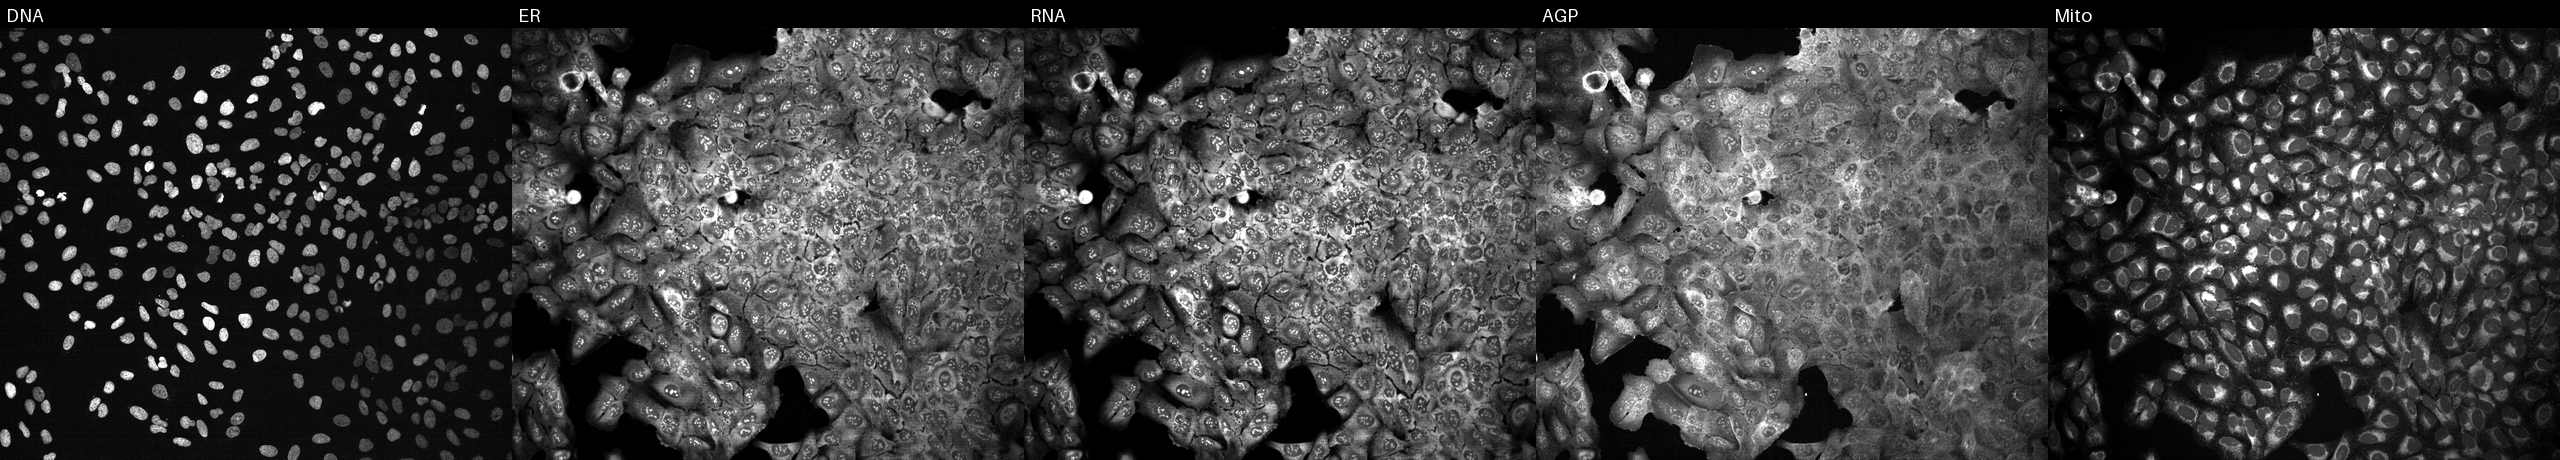
High-content fluorescence microscopy (Cell Painting). Cell line: U2OS. Perturbation: CRISPR-edited to disrupt APOF. The five panels, left to right, show Hoechst 33342, concanavalin A, SYTO 14, phalloidin and WGA, MitoTracker. Source 13, plate CP-CC9-R3-02, well L22.